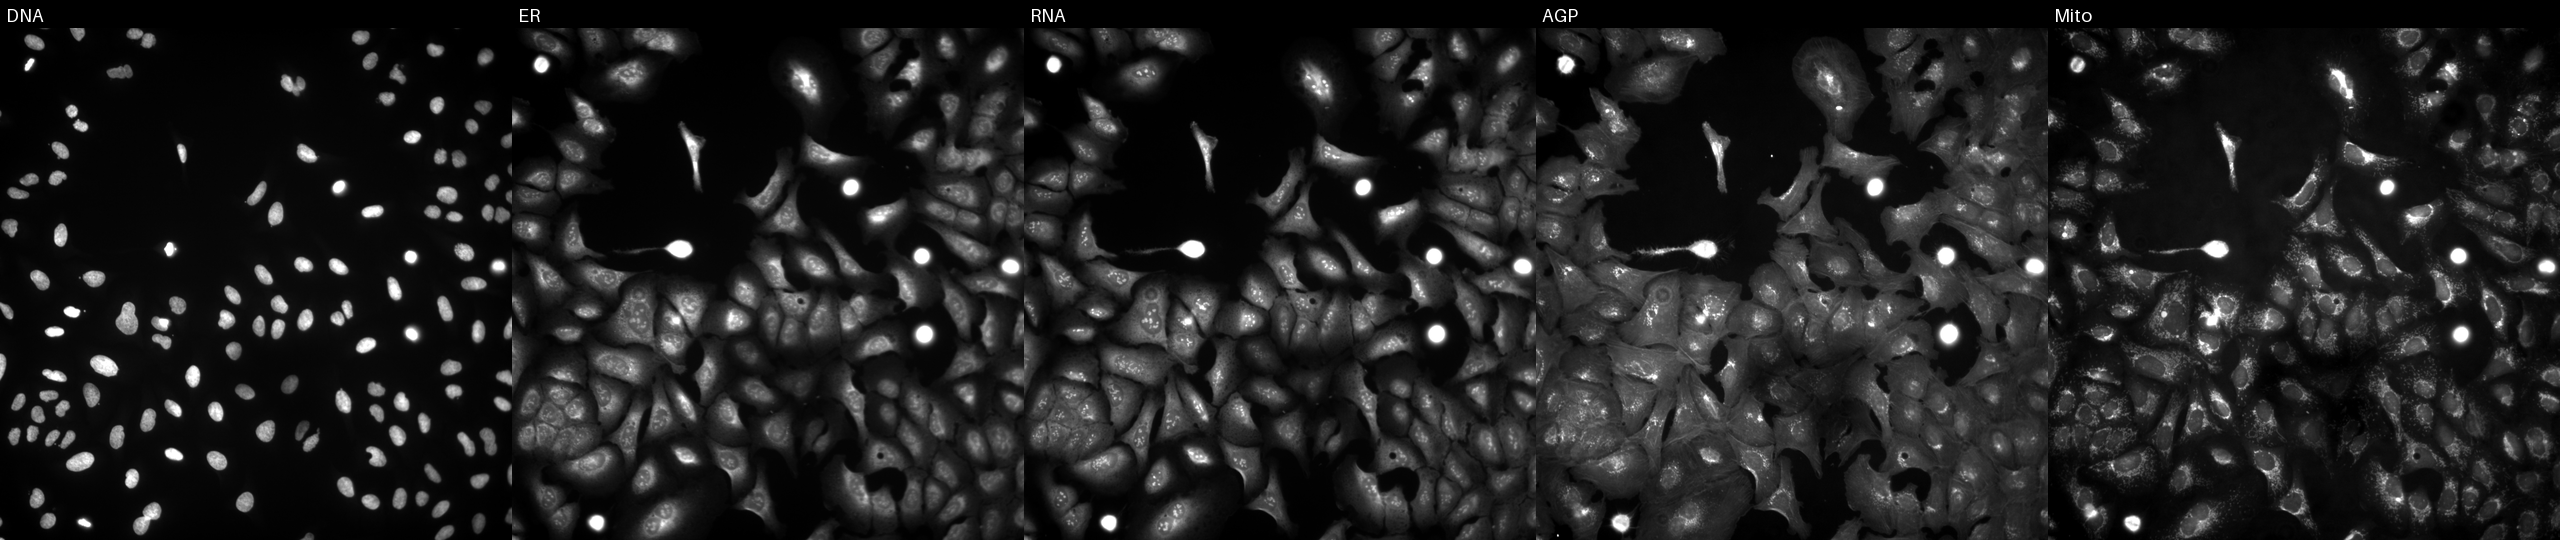
JUMP Cell Painting — ORF plate. U2OS cells transduced with a failed ORF construct (JUMP BAD CONSTRUCT marker). Panels show, left to right, DNA (nuclei); ER (endoplasmic reticulum); RNA (nucleoli and cytoplasmic RNA); AGP (actin cytoskeleton, Golgi, and plasma membrane); Mito (mitochondria).